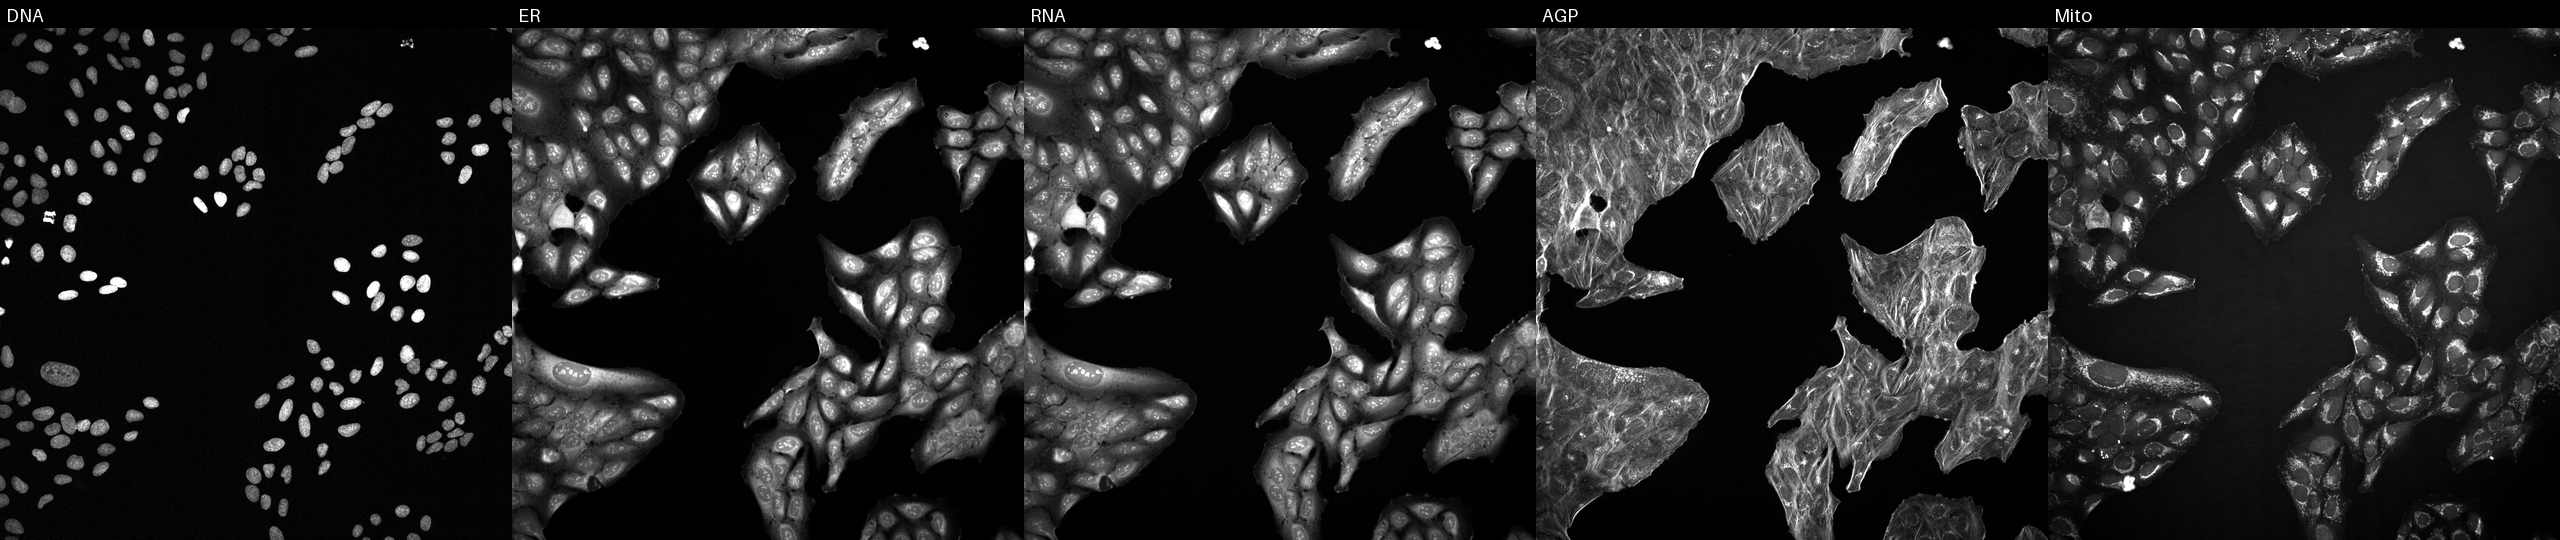
Five-channel Cell Painting image of U2OS cells with an unidentified perturbation (not annotated in JUMP metadata). The five panels, left to right, show DNA (nuclei); ER (endoplasmic reticulum); RNA (nucleoli and cytoplasmic RNA); AGP (actin cytoskeleton, Golgi, and plasma membrane); Mito (mitochondria).